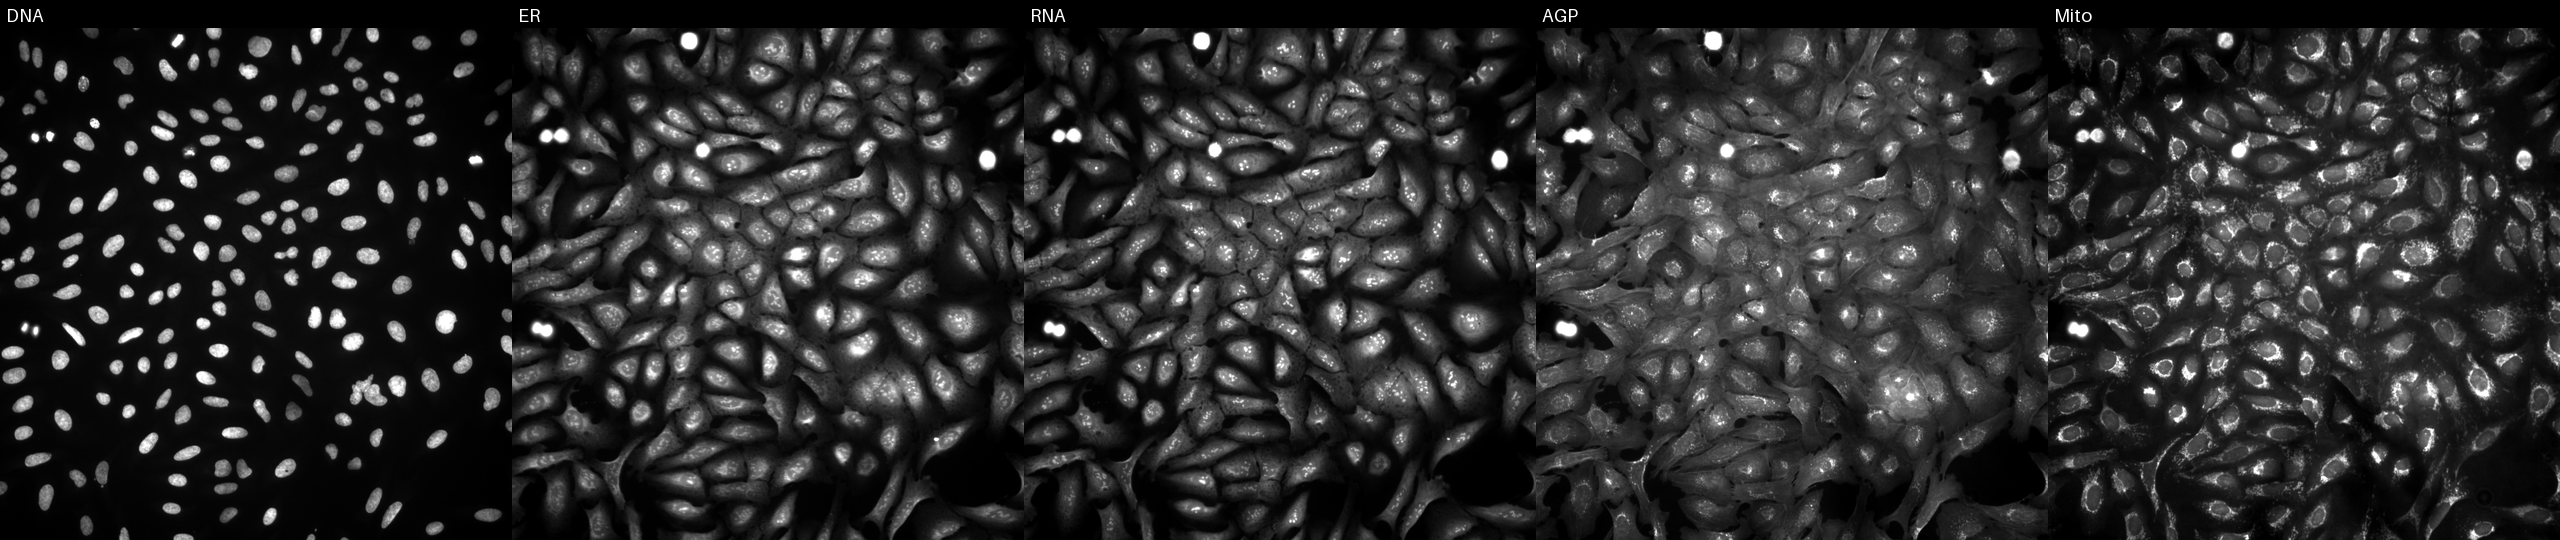
The five panels, left to right, show DNA (nuclei); ER (endoplasmic reticulum); RNA (nucleoli and cytoplasmic RNA); AGP (actin cytoskeleton, Golgi, and plasma membrane); Mito (mitochondria). U2OS osteosarcoma cells transduced with an ORF construct for TTK (JUMP id JCP2022_906646). Cell Painting assay, JUMP-CP dataset.